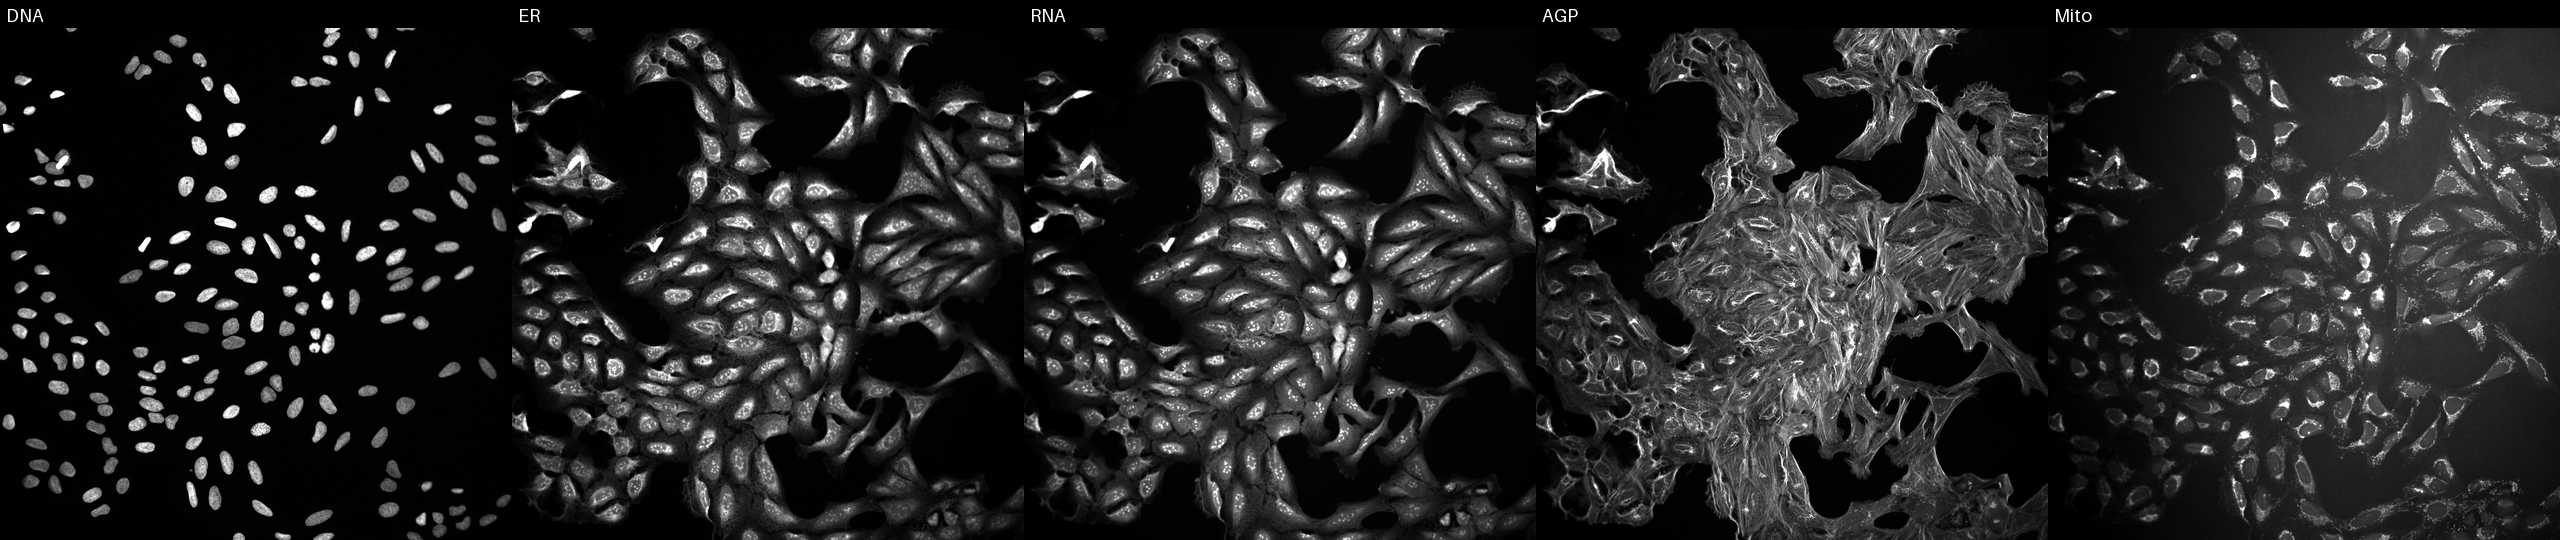
Channels (left→right): DNA (nuclei); ER (endoplasmic reticulum); RNA (nucleoli and cytoplasmic RNA); AGP (actin cytoskeleton, Golgi, and plasma membrane); Mito (mitochondria). U2OS osteosarcoma cells treated with a small-molecule compound (InChIKey MFDFERRIHVXMIY-UHFFFAOYSA-N). Cell Painting assay, JUMP-CP dataset.